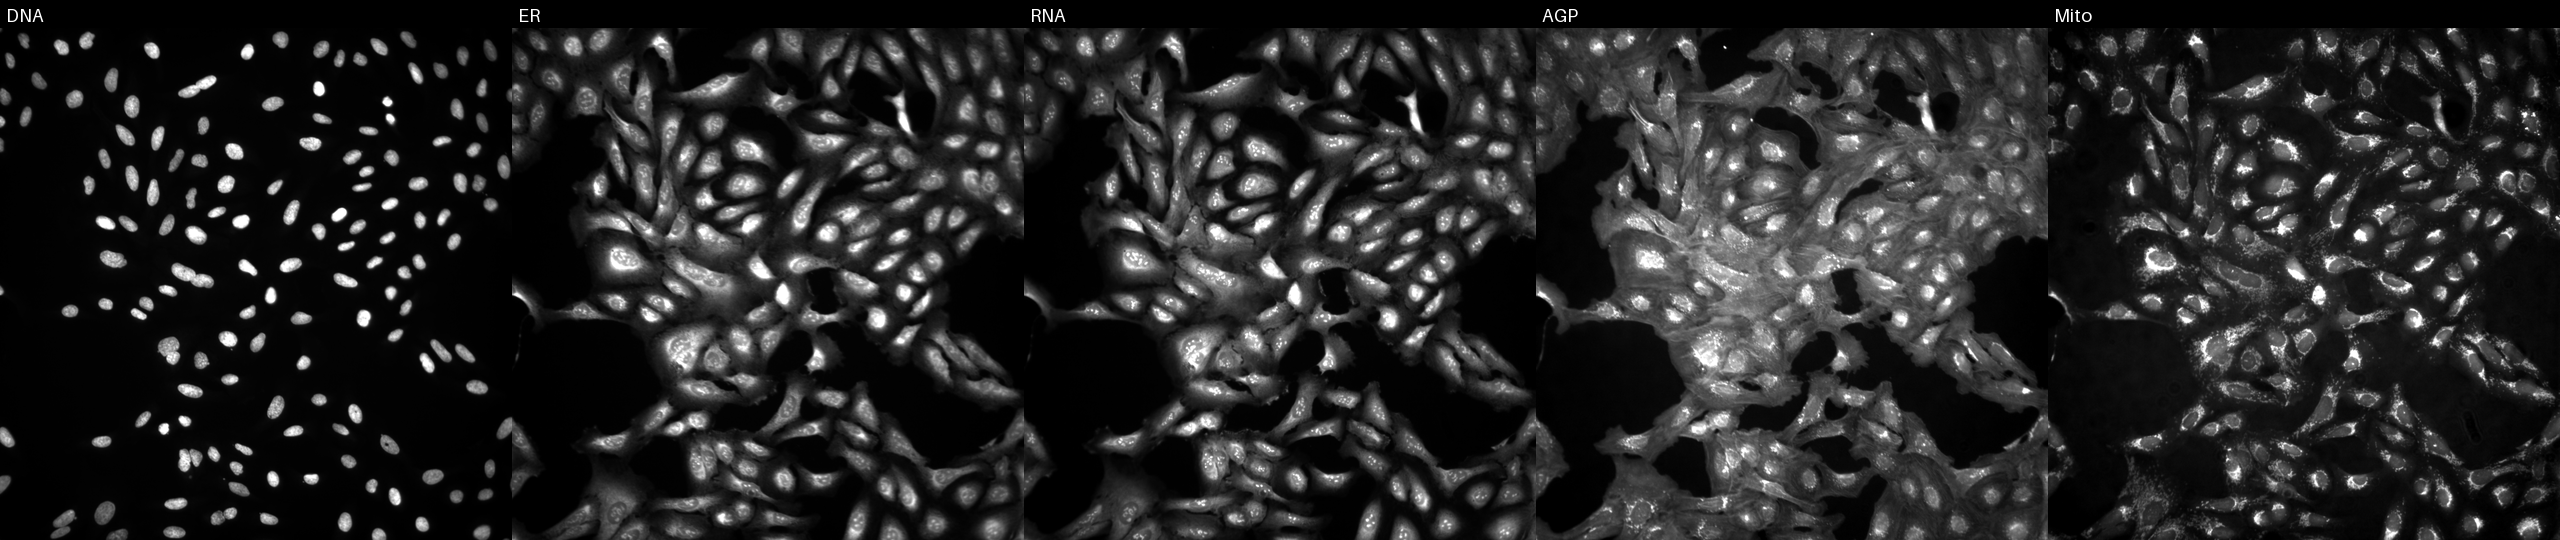
This image strip shows the five Cell Painting channels for a single field of U2OS cells untreated (empty-well control) (JUMP id JCP2022_999999). Channels (left→right): Hoechst 33342, concanavalin A, SYTO 14, phalloidin and WGA, MitoTracker. Source 4, plate BR00124793, well L21.